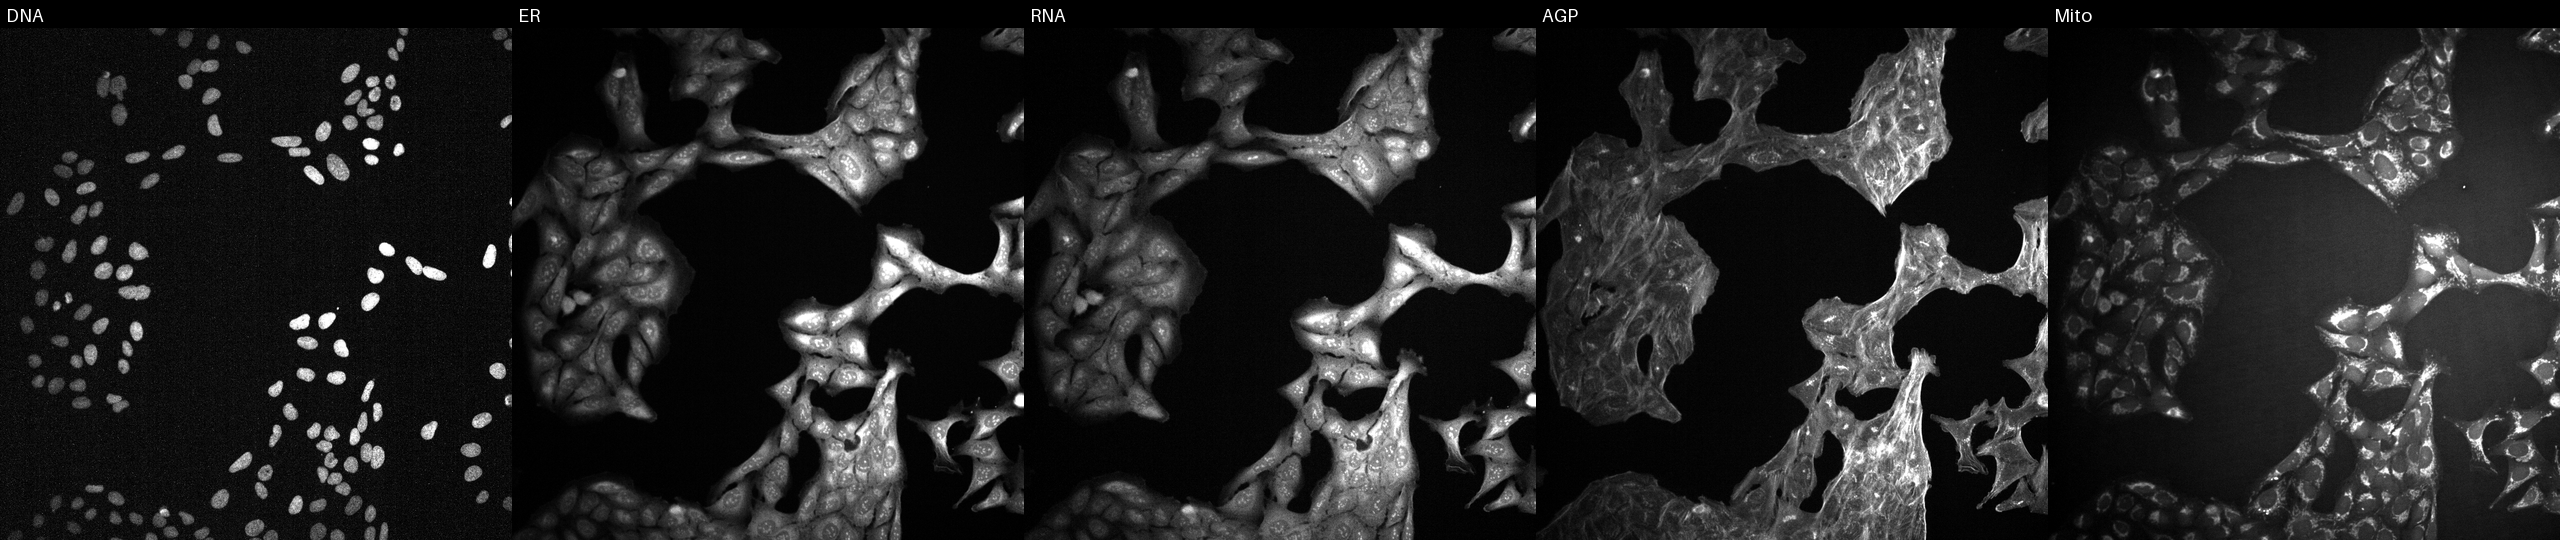
Channels (left→right): Hoechst 33342, concanavalin A, SYTO 14, phalloidin and WGA, MitoTracker. U2OS osteosarcoma cells perturbed with a small-molecule compound (InChIKey UMUPQWIGCOZEOY-UHFFFAOYSA-N) (JUMP id JCP2022_090205). Cell Painting assay, JUMP-CP dataset. Source 2, plate 1053599503, well D24.